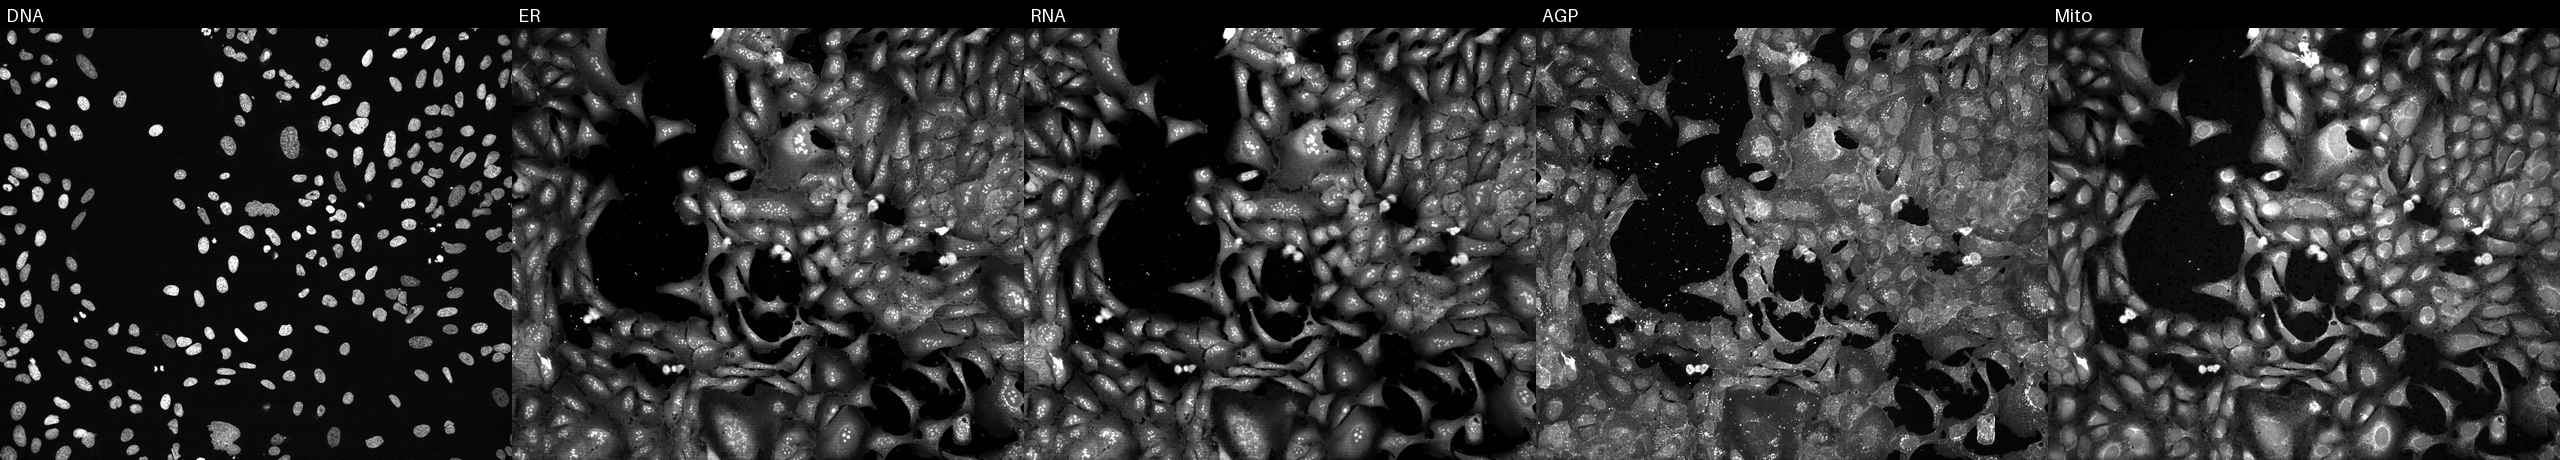
High-content fluorescence microscopy (Cell Painting). Cell line: U2OS. Perturbation: CRISPR-edited to disrupt ASTL. The five panels, left to right, show DNA (nuclei); ER (endoplasmic reticulum); RNA (nucleoli and cytoplasmic RNA); AGP (actin cytoskeleton, Golgi, and plasma membrane); Mito (mitochondria).